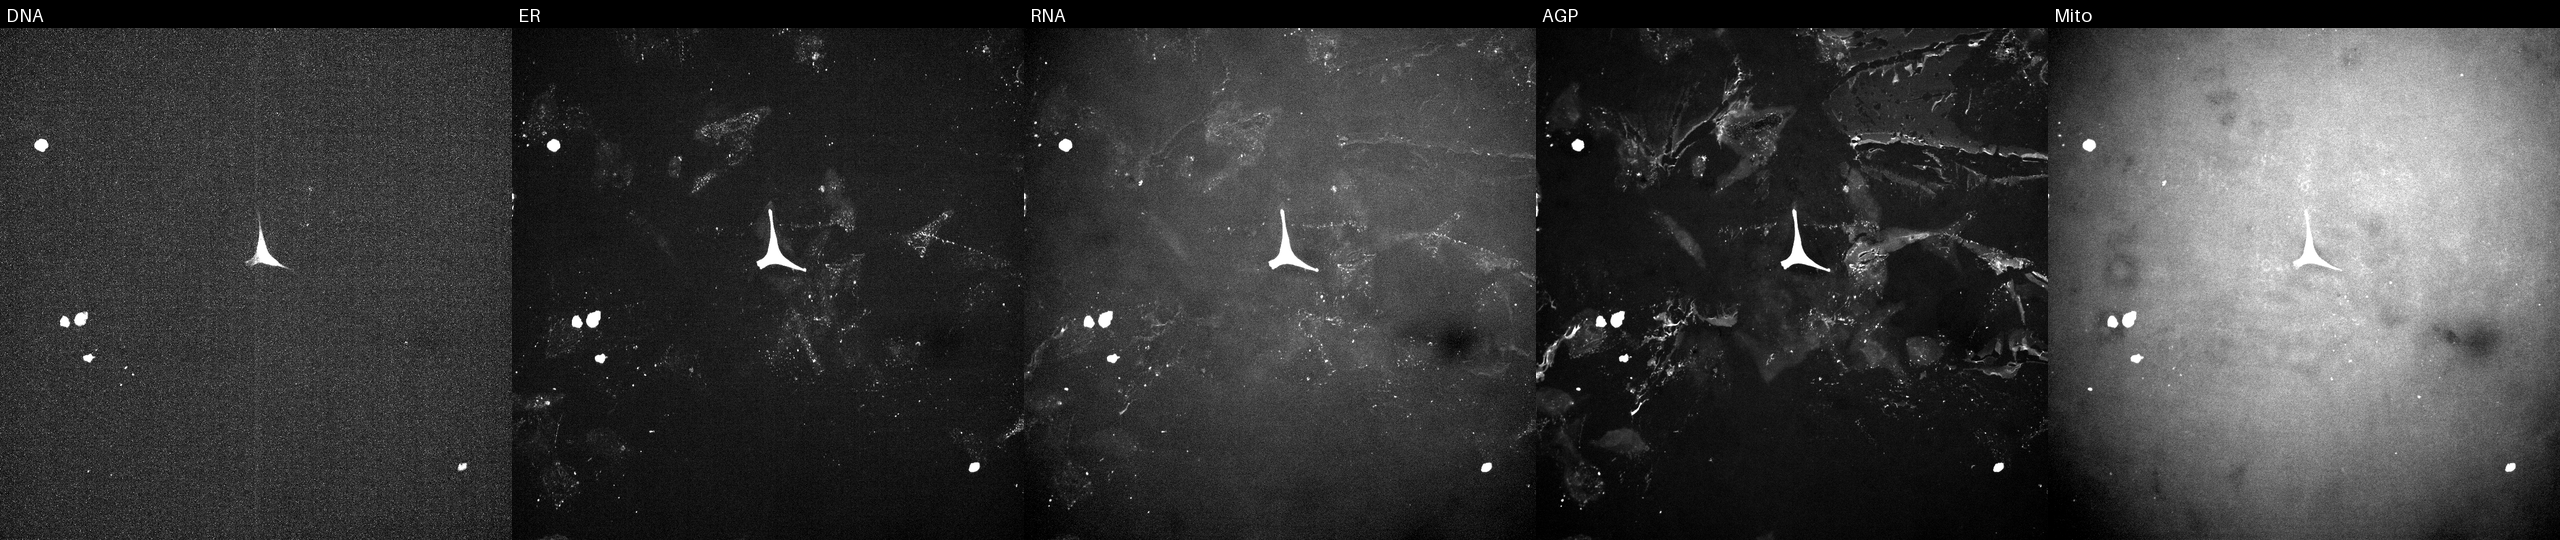
U2OS cells, Cell Painting assay, treated with a small-molecule compound (InChIKey SOOPLNPQGWJZHY-UHFFFAOYSA-N) (JUMP id JCP2022_084606). Panels show, left to right, DNA, ER, RNA, AGP, and Mito. Each panel is percentile-stretched 16-bit fluorescence. Source 10, plate Dest210726-160150, well L06.